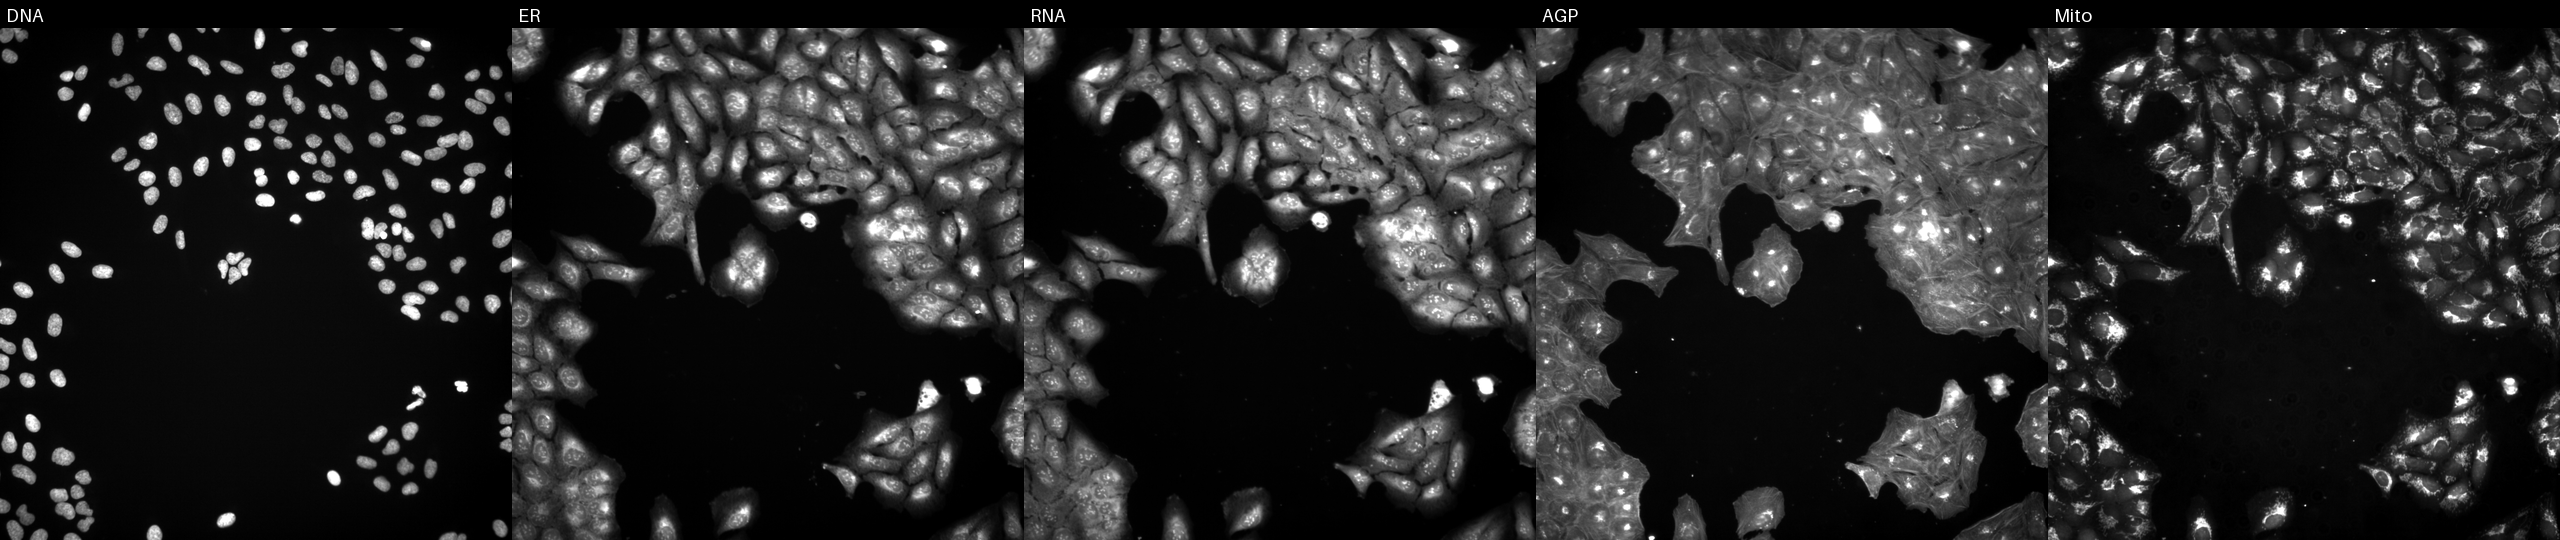
U2OS cells, Cell Painting assay, treated with a small-molecule compound (InChIKey NZHGWWWHIYHZNX-UHFFFAOYSA-N) (JUMP id JCP2022_062326). The five panels, left to right, show Hoechst 33342, concanavalin A, SYTO 14, phalloidin and WGA, MitoTracker. Each panel is percentile-stretched 16-bit fluorescence.